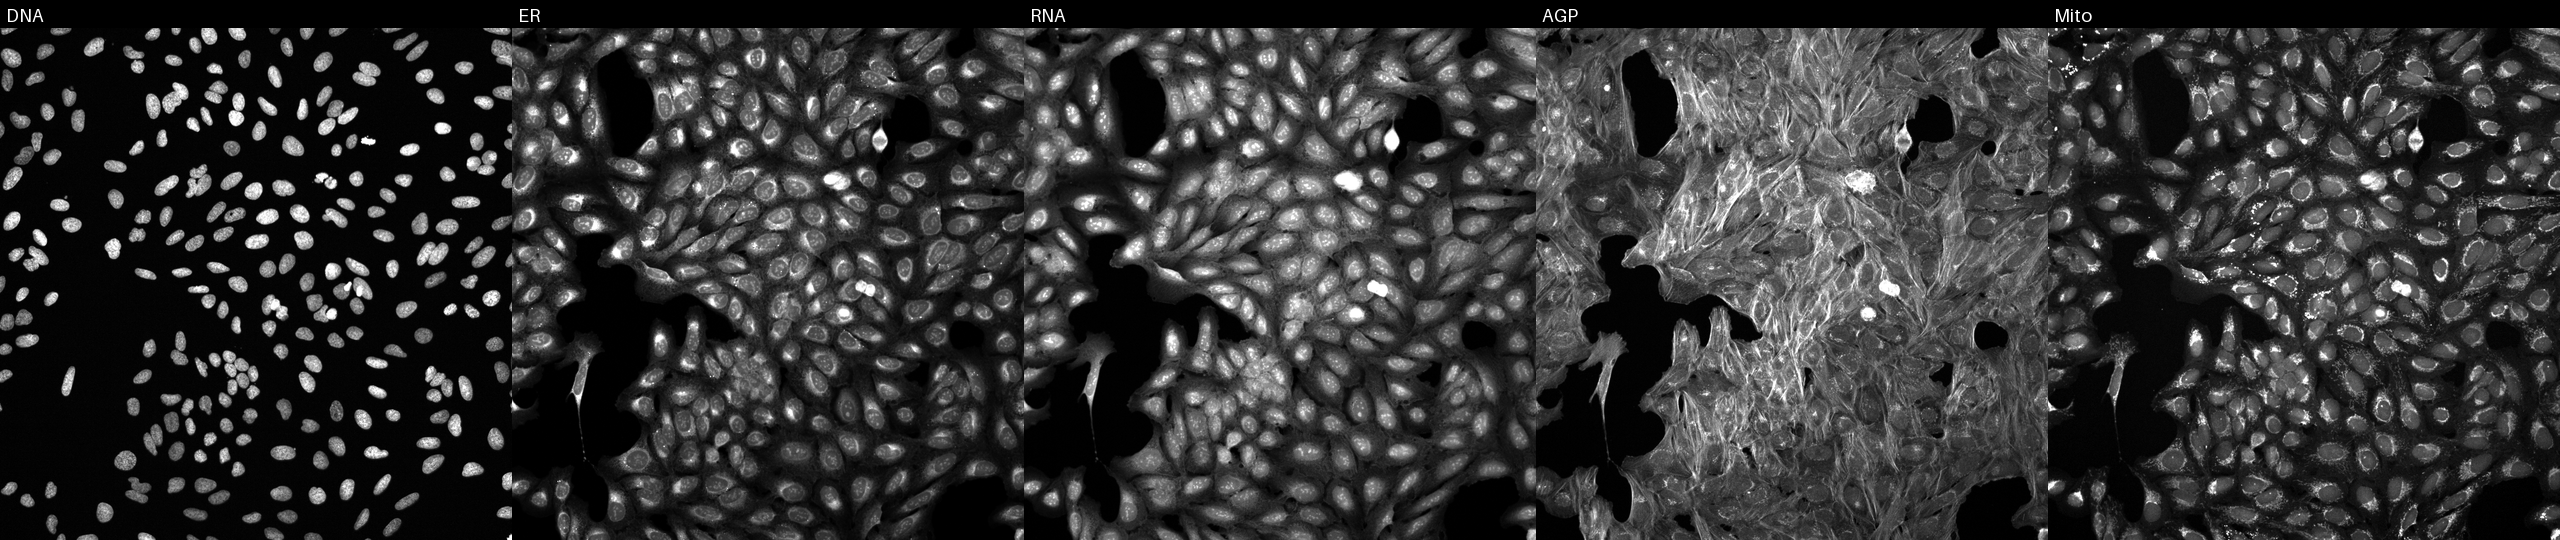
U2OS cells, Cell Painting assay, perturbed with a small-molecule compound (InChIKey ZYGHJZDHTFUPRJ-UHFFFAOYSA-N). Channels (left→right): Hoechst 33342, concanavalin A, SYTO 14, phalloidin and WGA, MitoTracker. Each panel is percentile-stretched 16-bit fluorescence. Source 6, plate 110000294901, well J18.